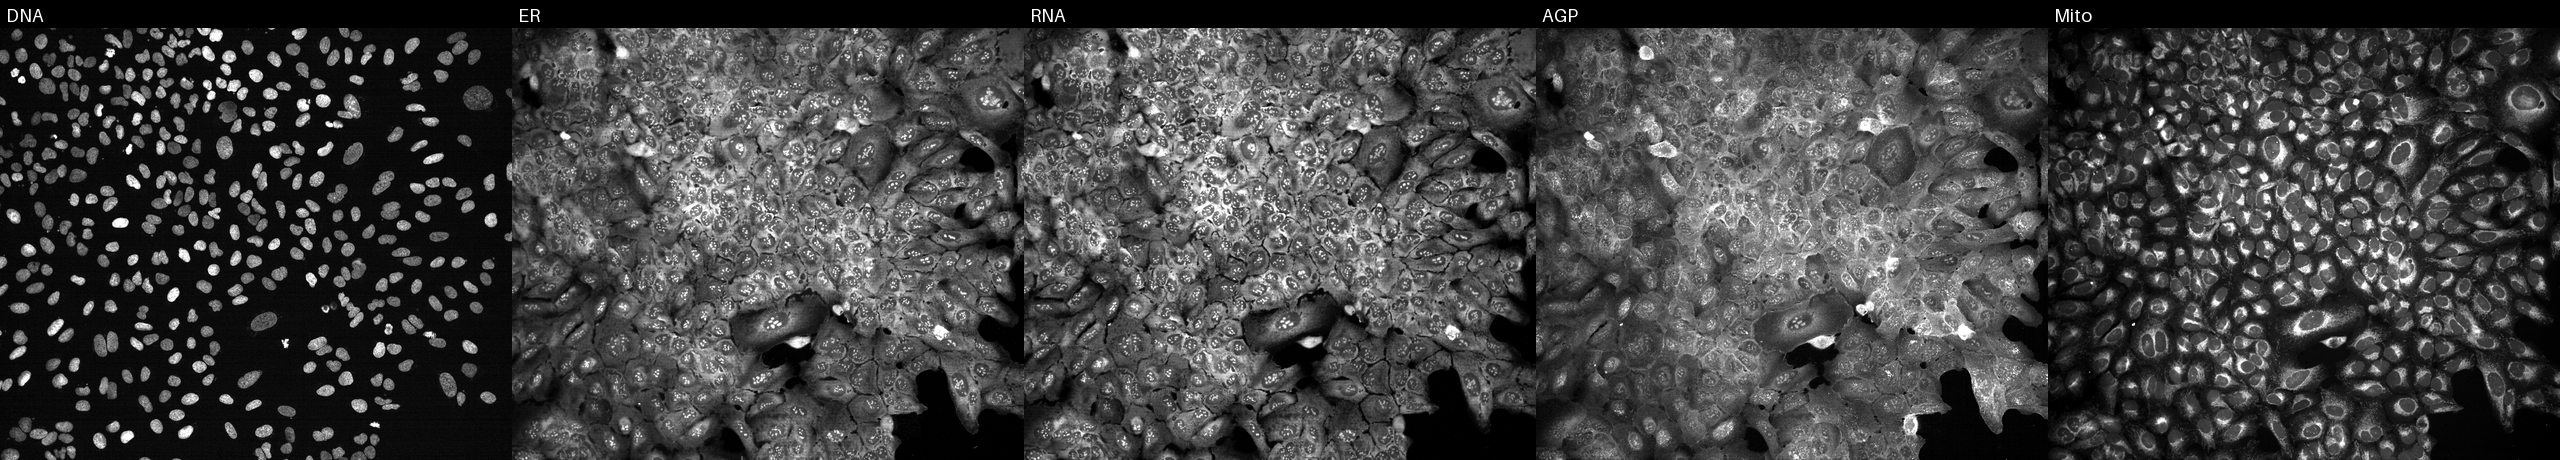
U2OS cells, Cell Painting assay, following CRISPR knockout of RDH12. From left to right: Hoechst 33342, concanavalin A, SYTO 14, phalloidin and WGA, MitoTracker. Each panel is percentile-stretched 16-bit fluorescence.